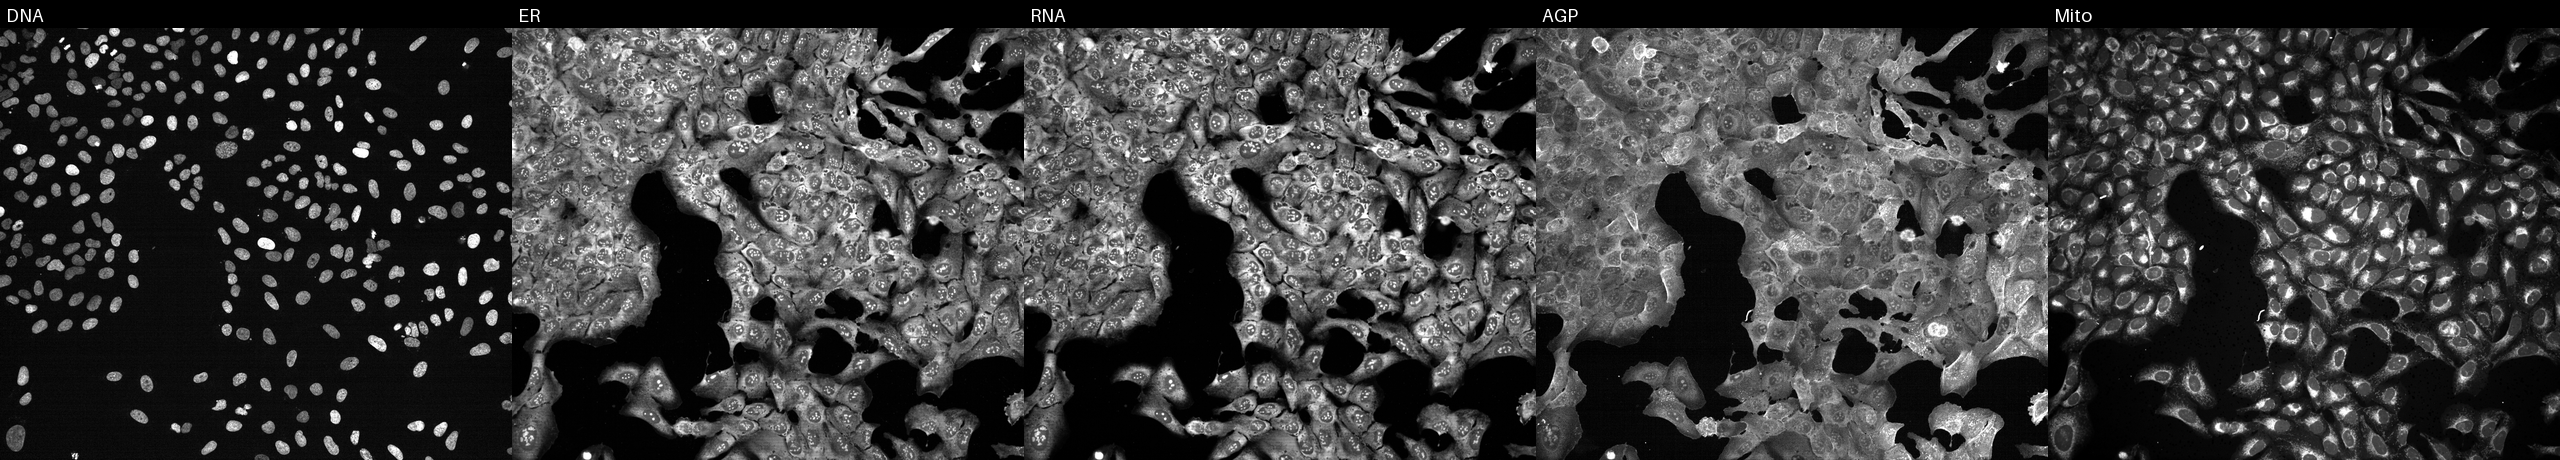
JUMP Cell Painting — CRISPR plate. U2OS cells with HMBS knocked out by CRISPR (JUMP id JCP2022_803140). Channels (left→right): DNA, ER, RNA, AGP, and Mito.